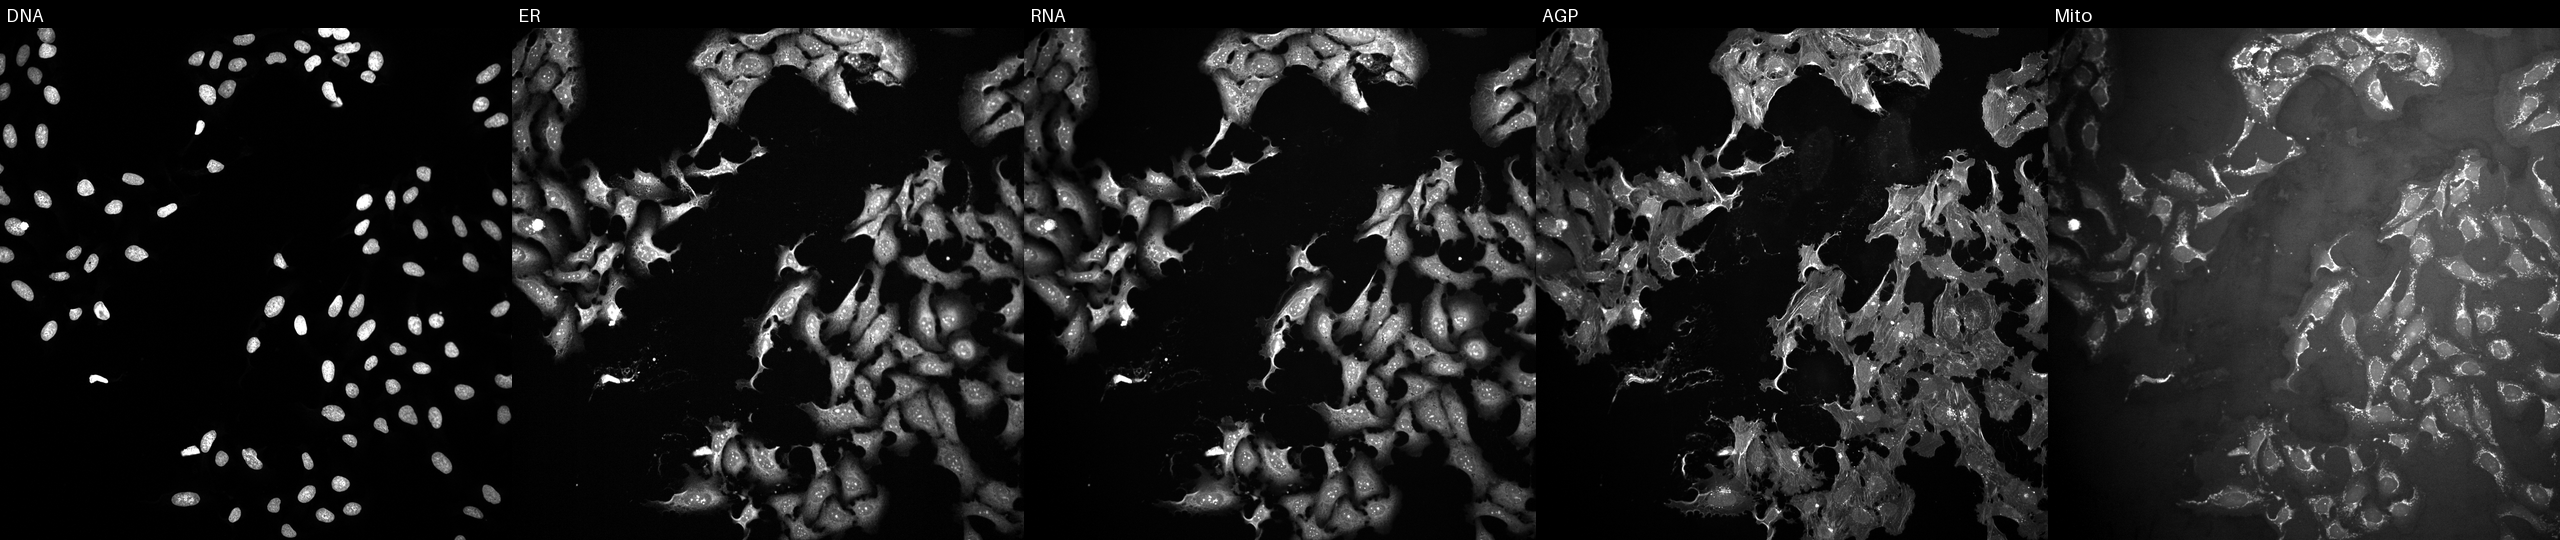
U2OS cells, Cell Painting assay, treated with FK-866 (positive-control compound) (JUMP id JCP2022_046054). The five panels, left to right, show DNA, ER, RNA, AGP, and Mito. Each panel is percentile-stretched 16-bit fluorescence. Source 10, plate Dest210531-152149, well H24.